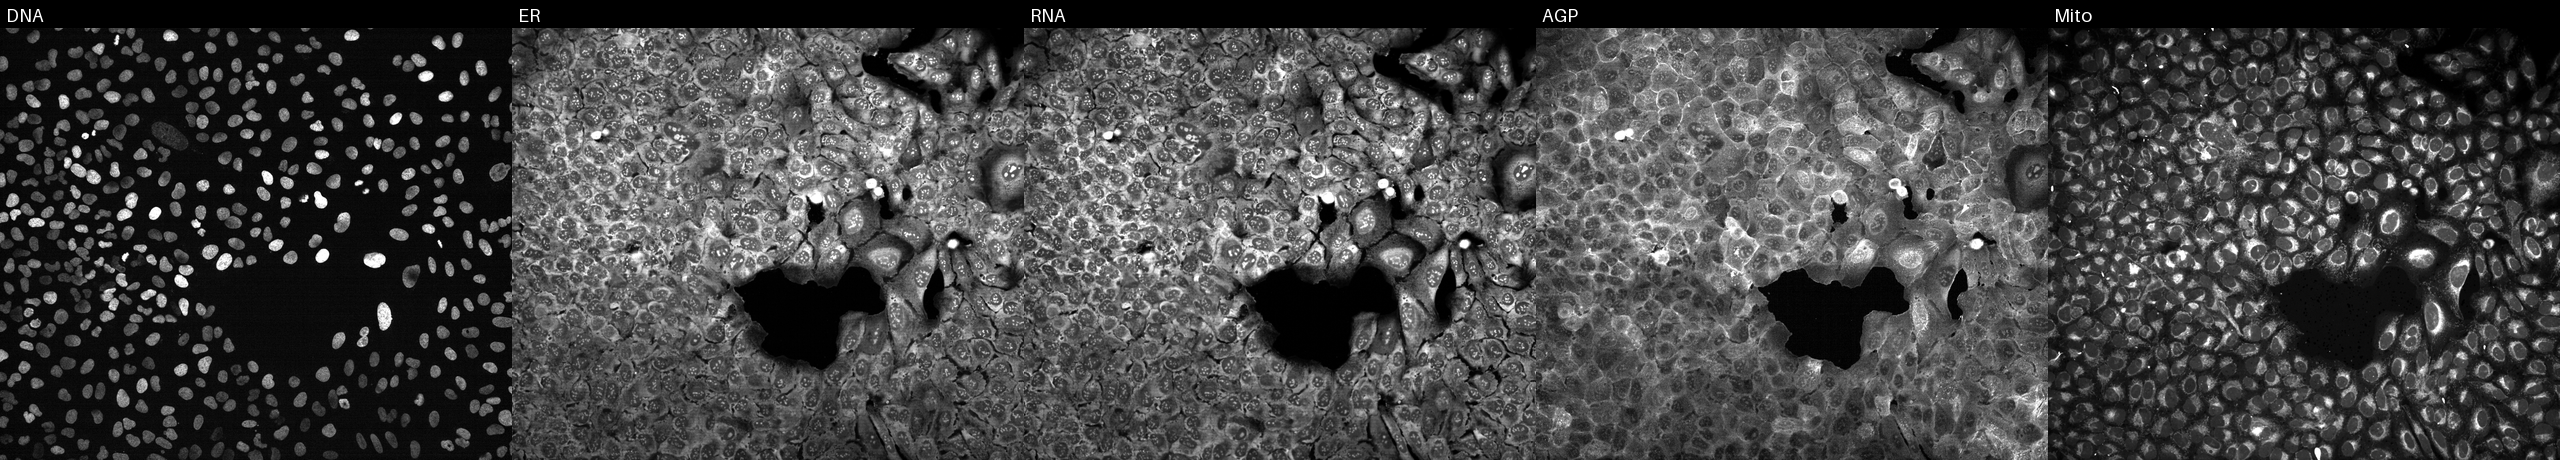
Channels (left→right): Hoechst 33342, concanavalin A, SYTO 14, phalloidin and WGA, MitoTracker. U2OS osteosarcoma cells with a non-targeting CRISPR guide (negative control). Cell Painting assay, JUMP-CP dataset.